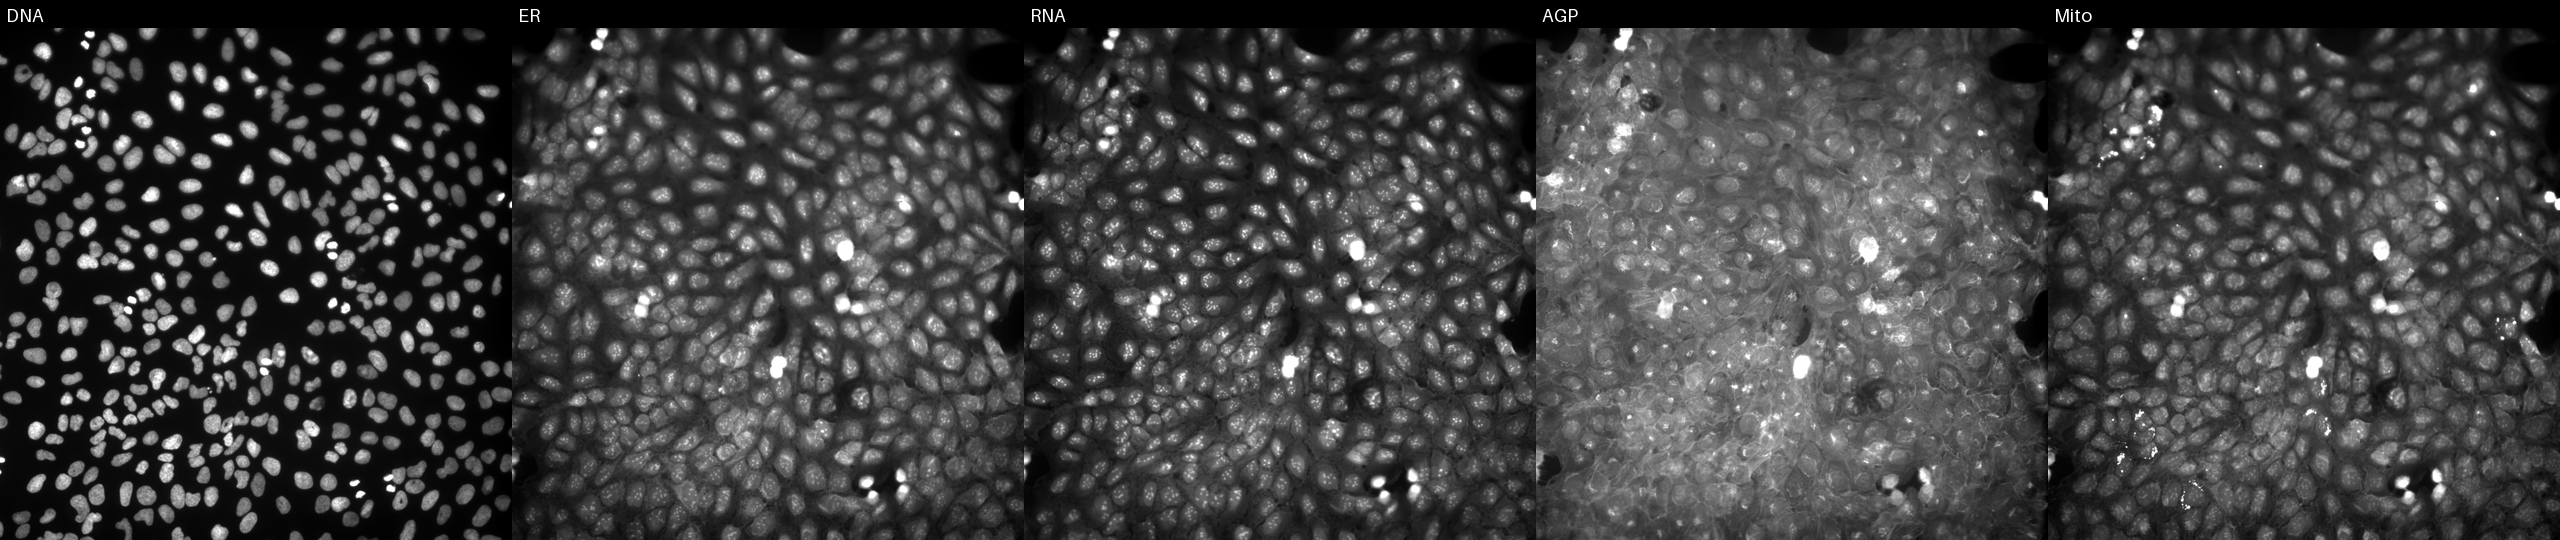
U2OS cells, Cell Painting assay, treated with a small-molecule compound (InChIKey TZCAEHADUBLCAN-UHFFFAOYSA-N) (JUMP id JCP2022_087681). From left to right: DNA, ER, RNA, AGP, and Mito. Each panel is percentile-stretched 16-bit fluorescence. Source 9, plate GR00003382, well AE15.